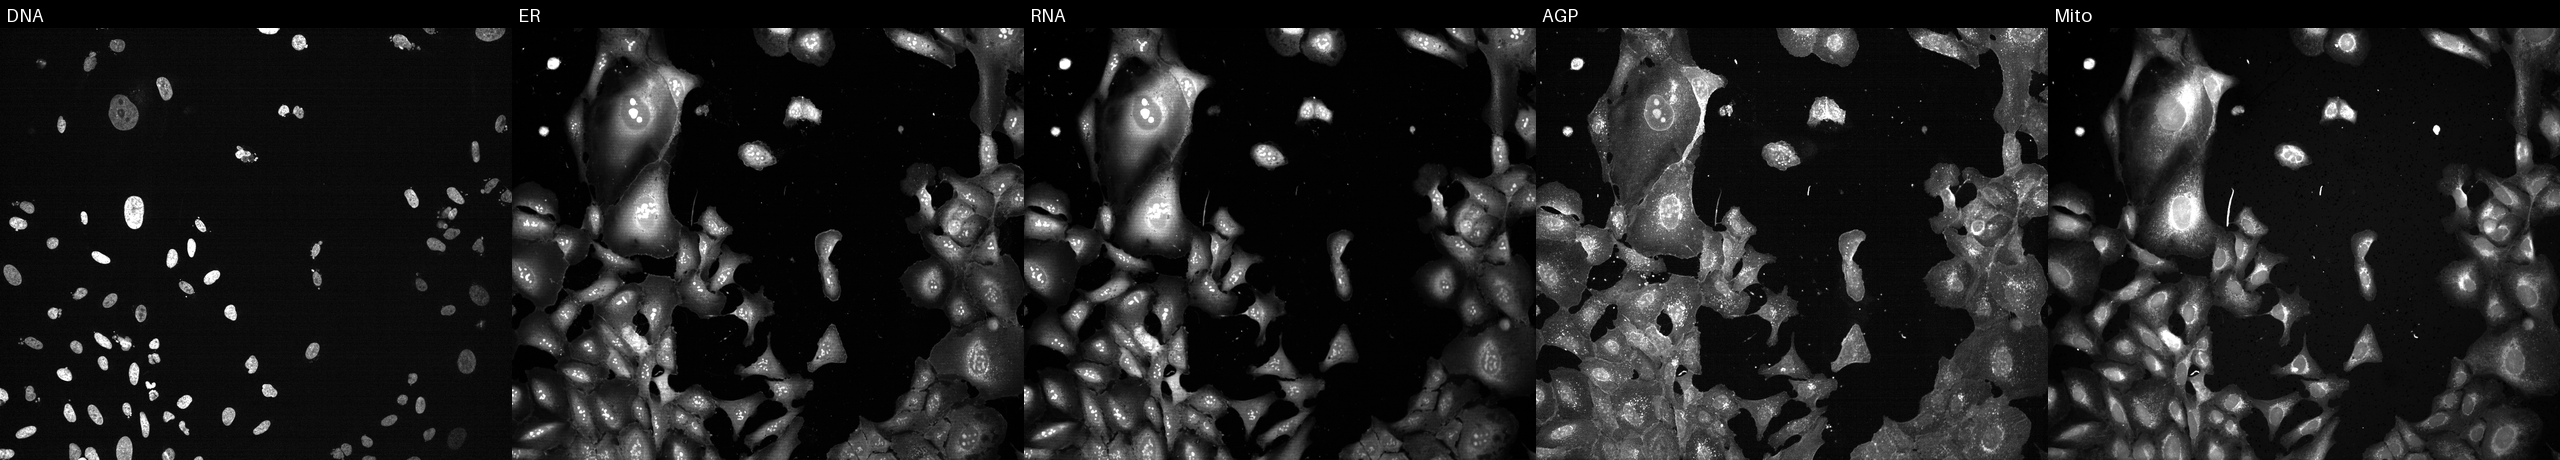
High-content fluorescence microscopy (Cell Painting). Cell line: U2OS. Perturbation: CRISPR-edited to disrupt UGT3A1 (JUMP id JCP2022_807533). Panels show, left to right, DNA, ER, RNA, AGP, and Mito. Source 13, plate CP-CC9-R1-01, well G20.